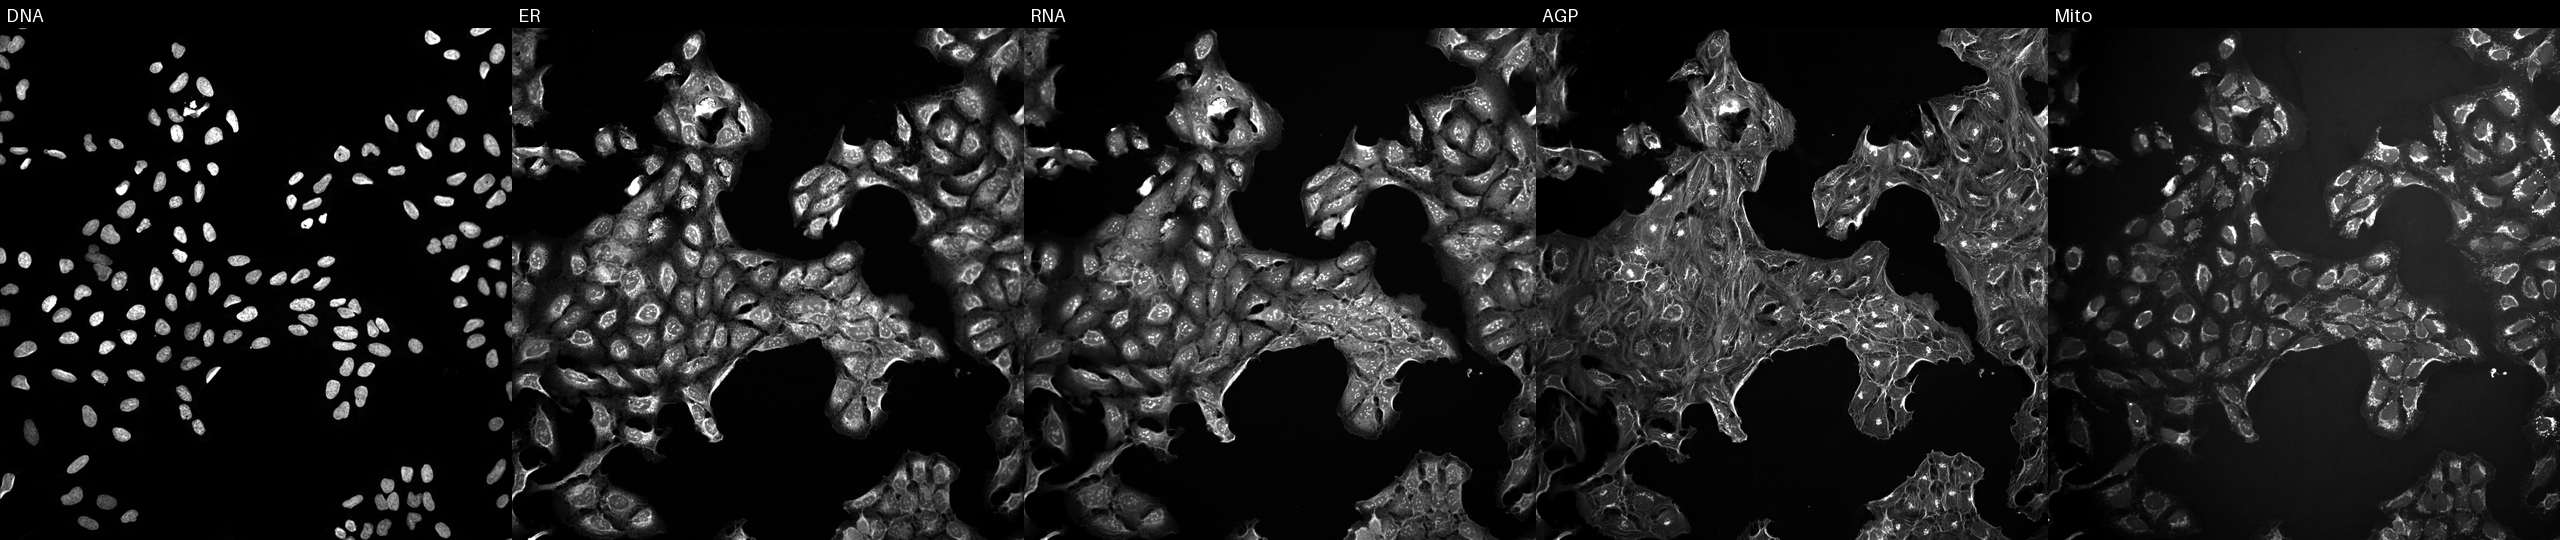
U2OS cells, Cell Painting assay, in an empty control well (no perturbation). The five panels, left to right, show DNA (nuclei); ER (endoplasmic reticulum); RNA (nucleoli and cytoplasmic RNA); AGP (actin cytoskeleton, Golgi, and plasma membrane); Mito (mitochondria). Each panel is percentile-stretched 16-bit fluorescence.